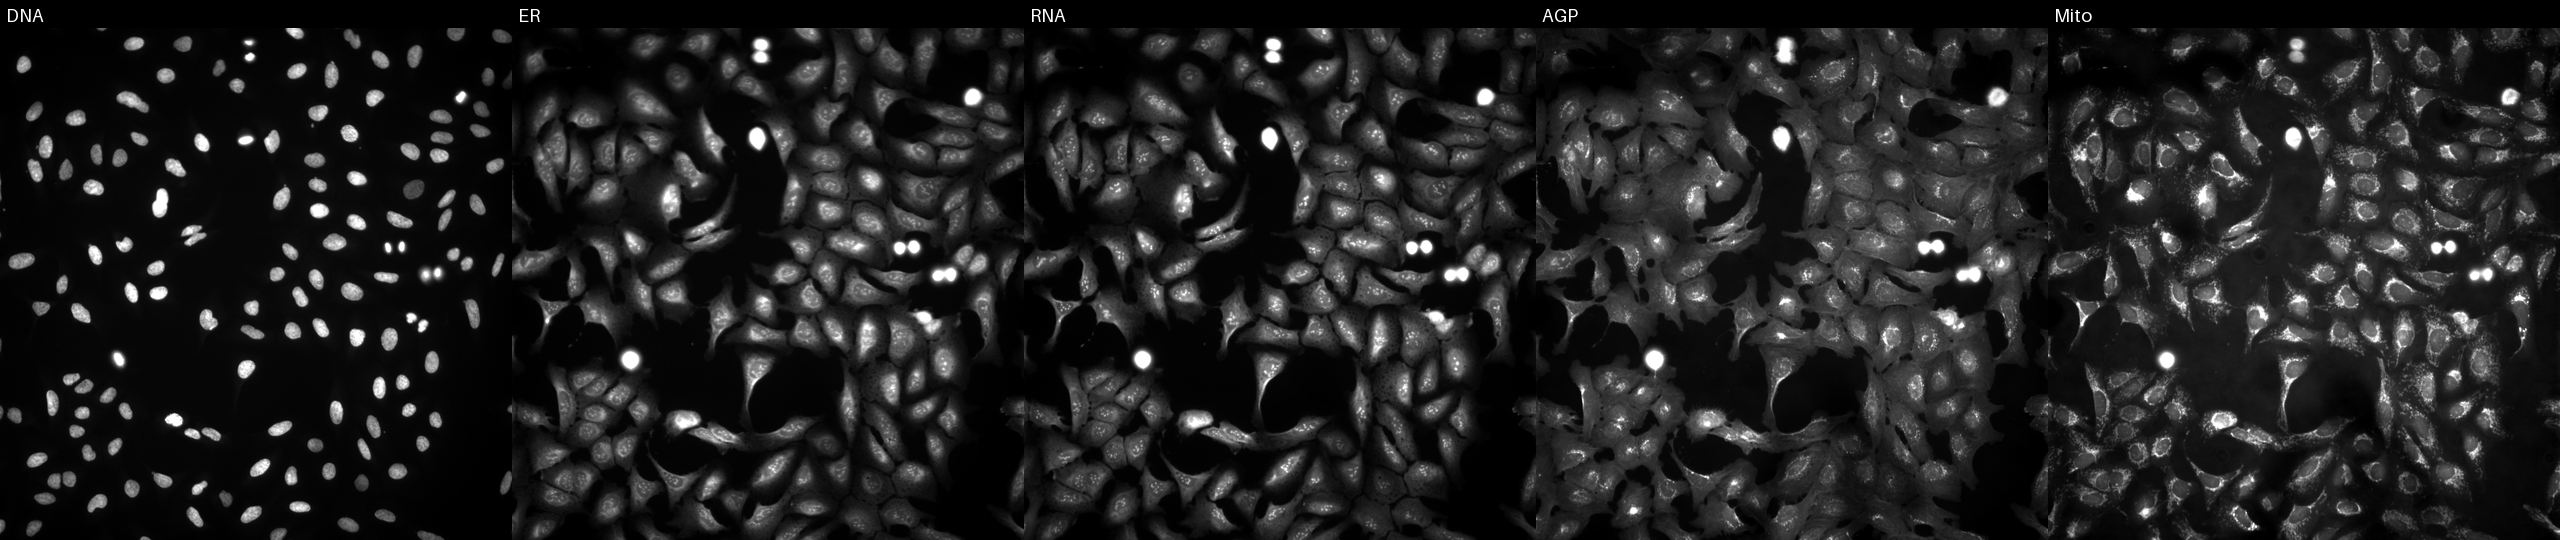
High-content fluorescence microscopy (Cell Painting). Cell line: U2OS. Perturbation: with CDK10 overexpressed (ORF). From left to right: DNA (nuclei); ER (endoplasmic reticulum); RNA (nucleoli and cytoplasmic RNA); AGP (actin cytoskeleton, Golgi, and plasma membrane); Mito (mitochondria). Source 4, plate BR00121543, well C07.